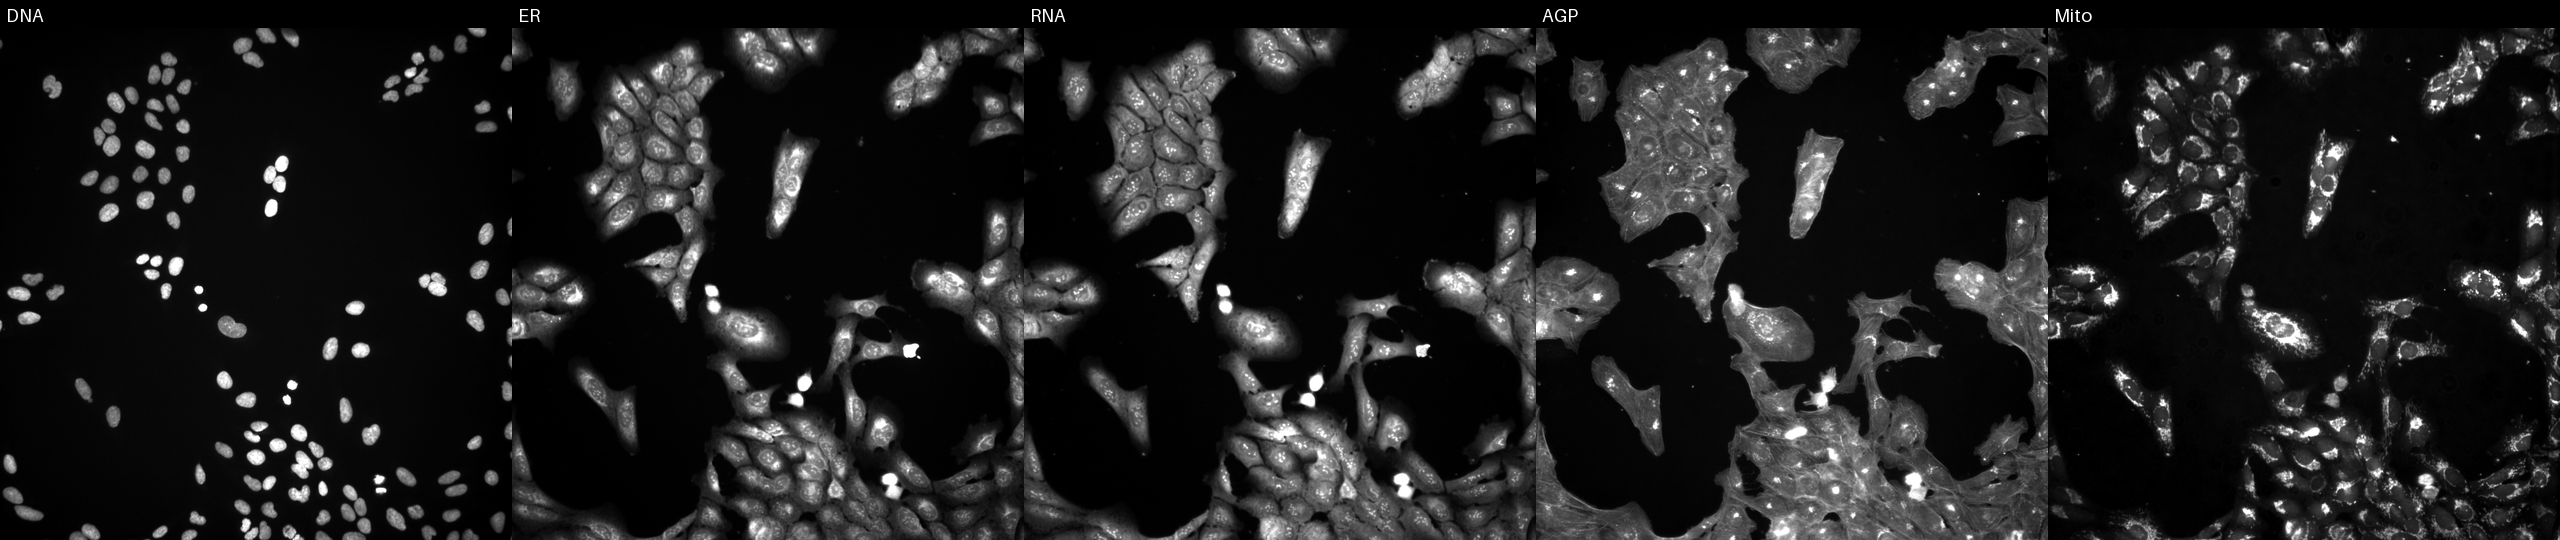
Five-channel Cell Painting image of U2OS cells exposed to a small-molecule compound (InChIKey VUGONAYCQHXINX-UHFFFAOYSA-N) (JUMP id JCP2022_096322). Panels show, left to right, DNA, ER, RNA, AGP, and Mito.